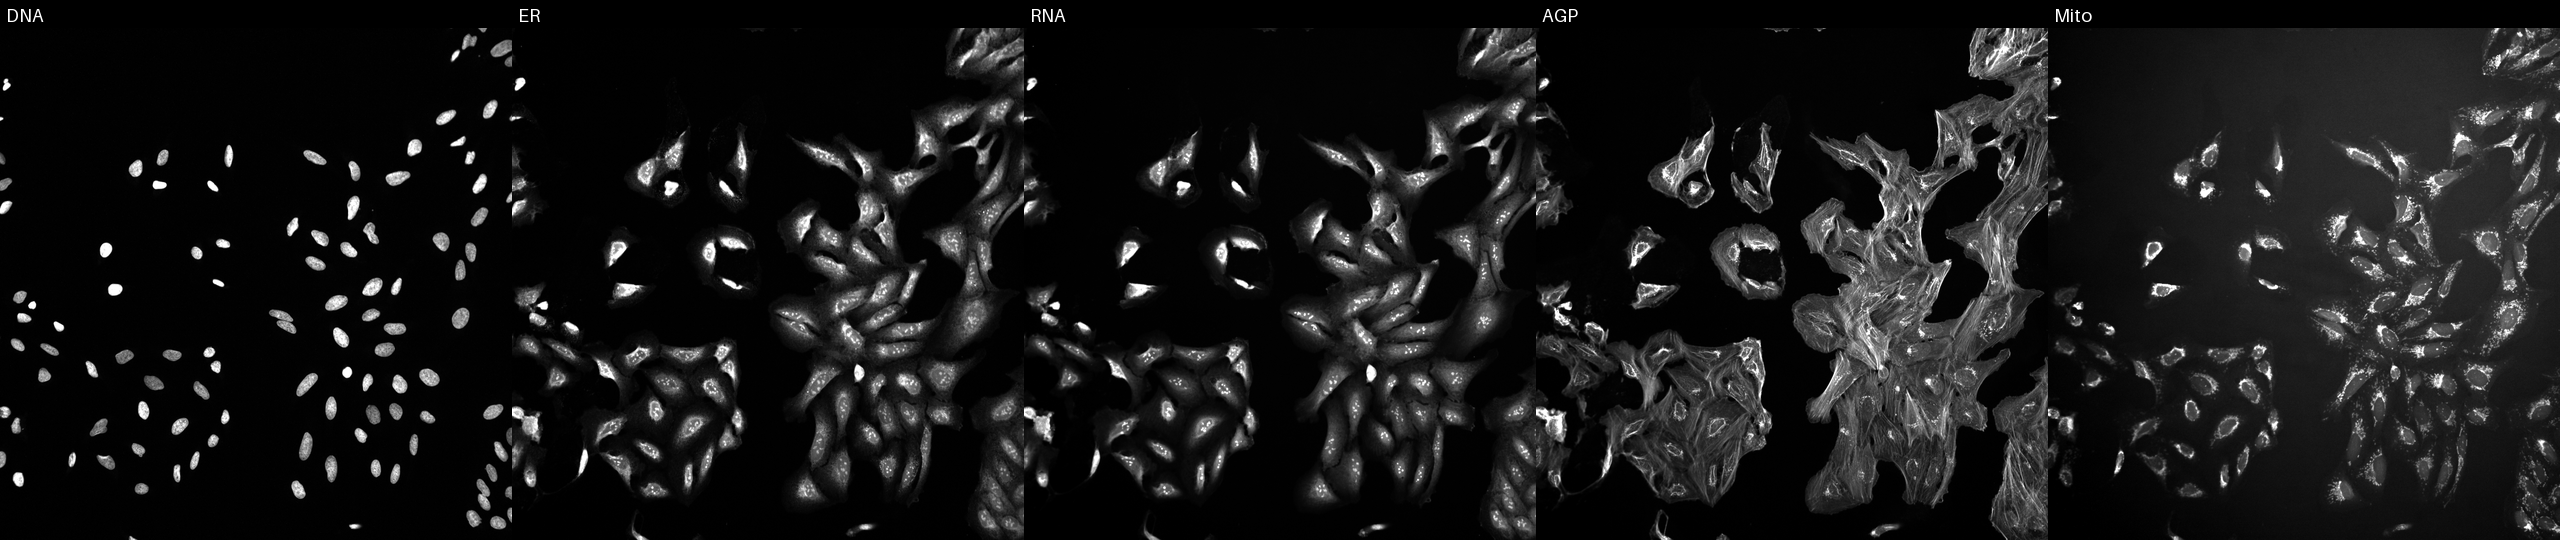
High-content fluorescence microscopy (Cell Painting). Cell line: U2OS. Perturbation: exposed to DMSO alone as a negative control. From left to right: DNA, ER, RNA, AGP, and Mito. Source 10, plate Dest210726-160150, well H17.